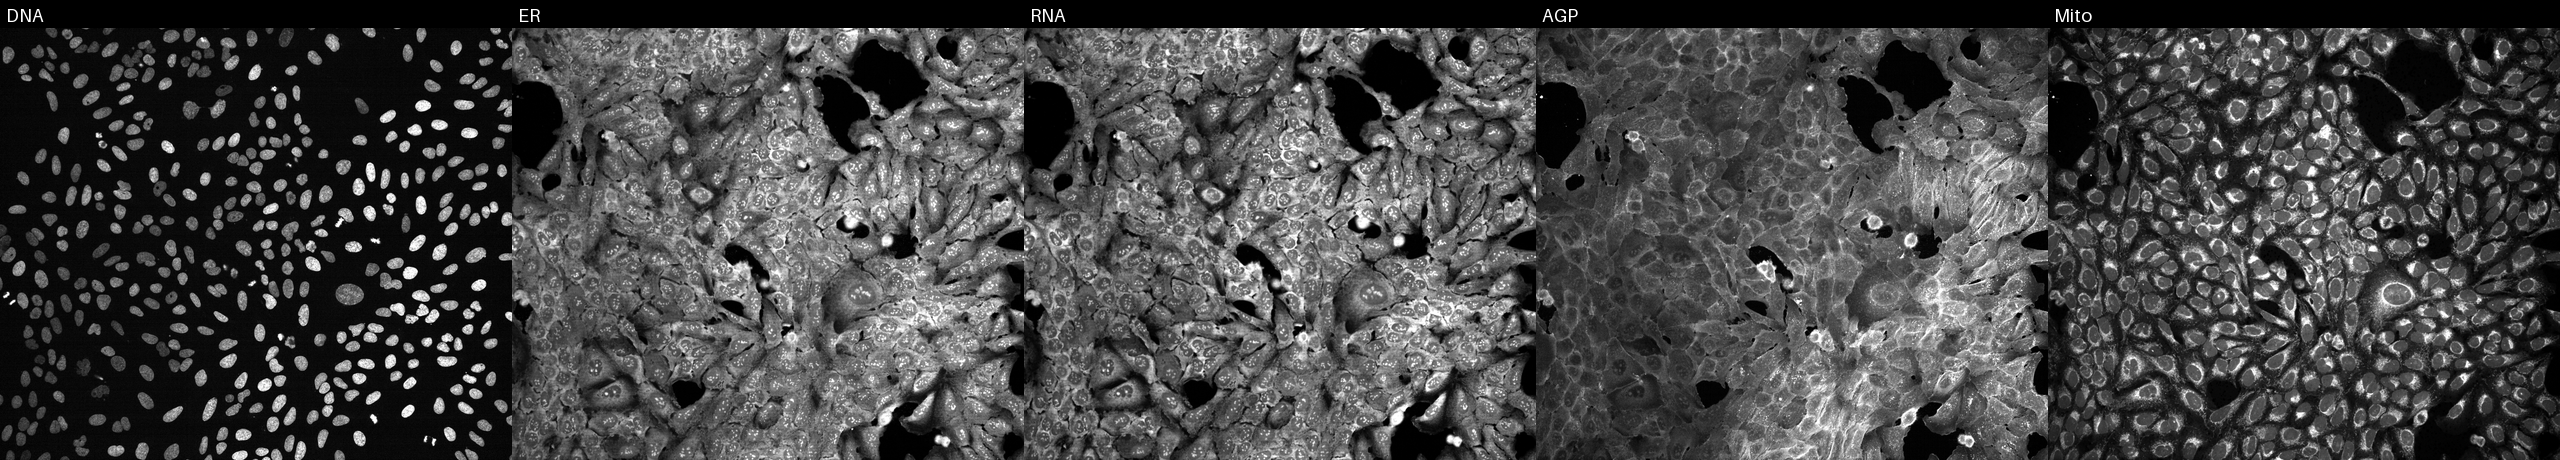
JUMP Cell Painting — CRISPR plate. U2OS cells exposed to the positive-control compound dexamethasone (JUMP id JCP2022_025848). Channels (left→right): Hoechst 33342, concanavalin A, SYTO 14, phalloidin and WGA, MitoTracker.